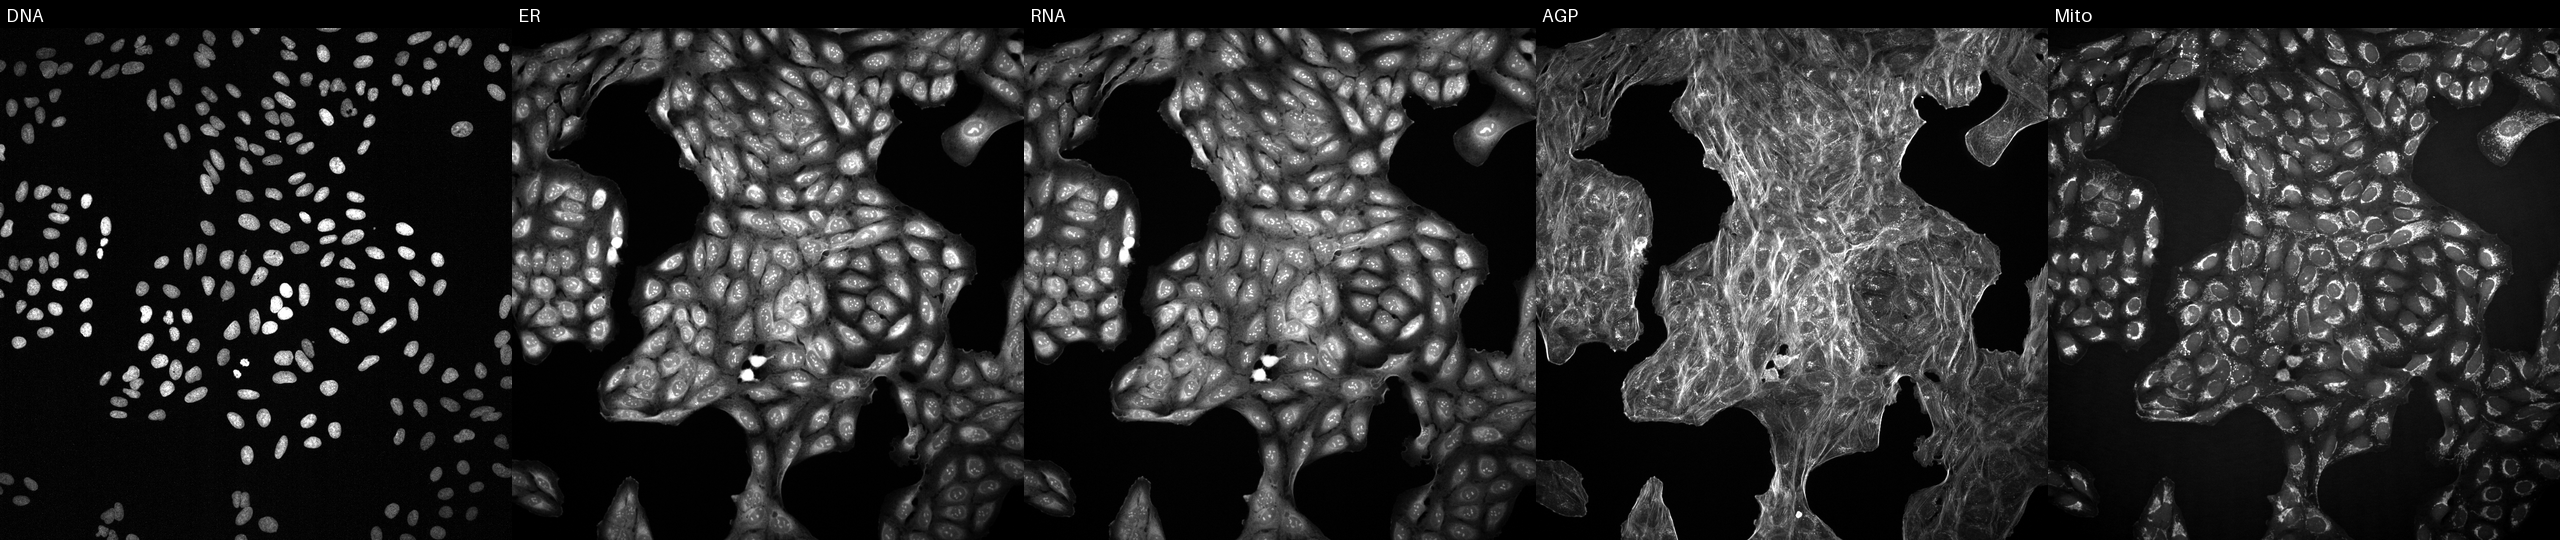
JUMP Cell Painting — TARGET2 plate. U2OS cells exposed to a small-molecule compound (InChIKey HWHLPVGTWGOCJO-UHFFFAOYSA-N) (JUMP id JCP2022_033012). Channels (left→right): DNA, ER, RNA, AGP, and Mito.